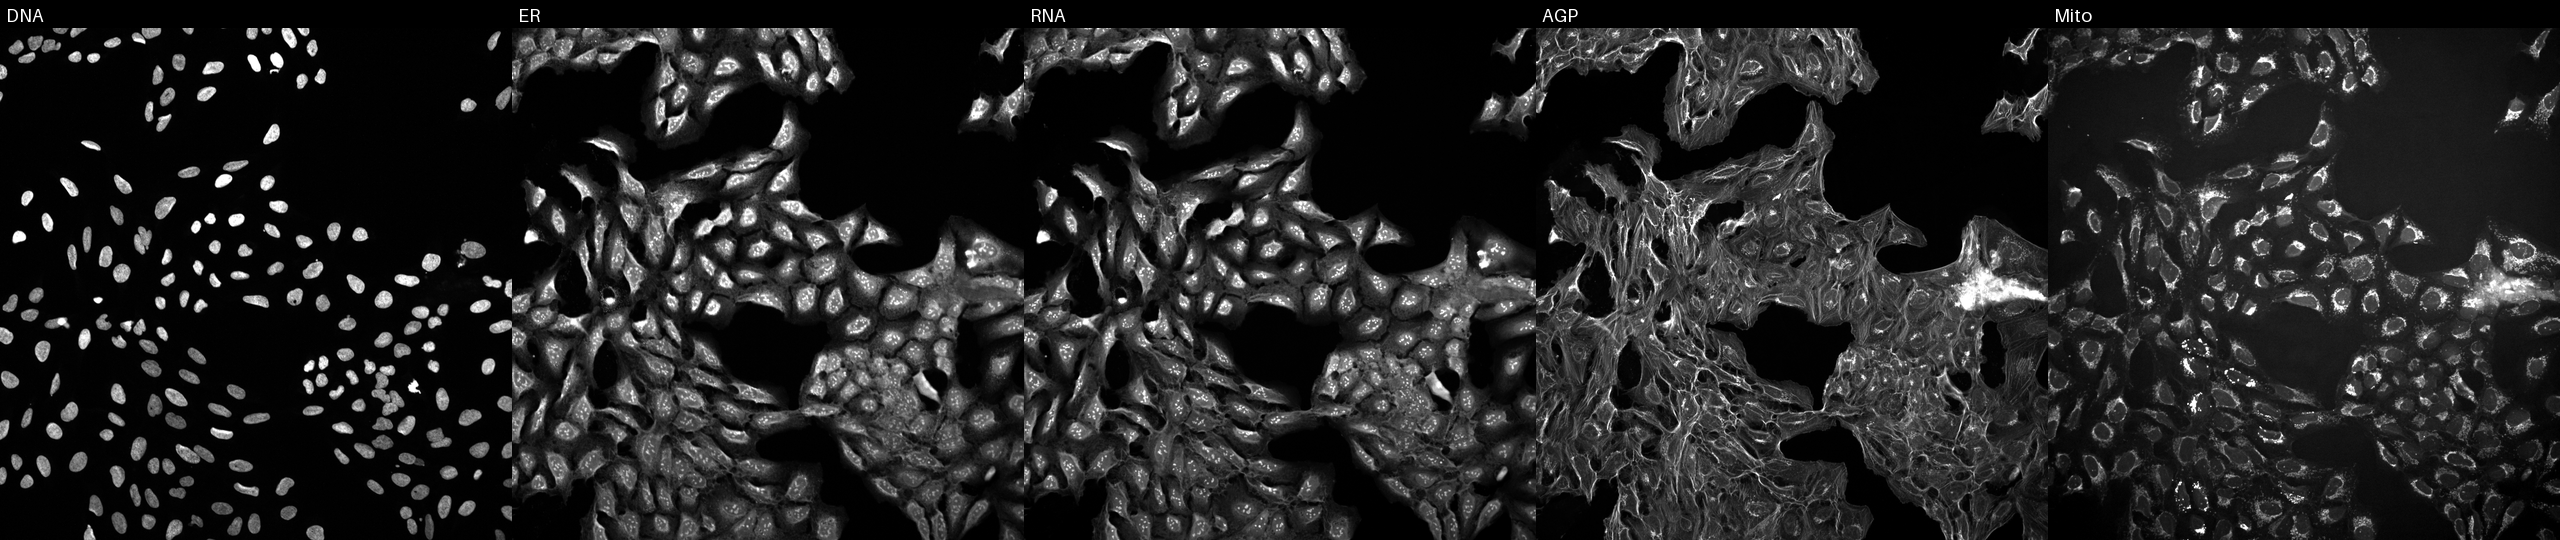
Five-channel Cell Painting image of U2OS cells treated with a small-molecule compound (InChIKey FERIUCNNQQJTOY-UHFFFAOYSA-N). The five panels, left to right, show DNA, ER, RNA, AGP, and Mito.